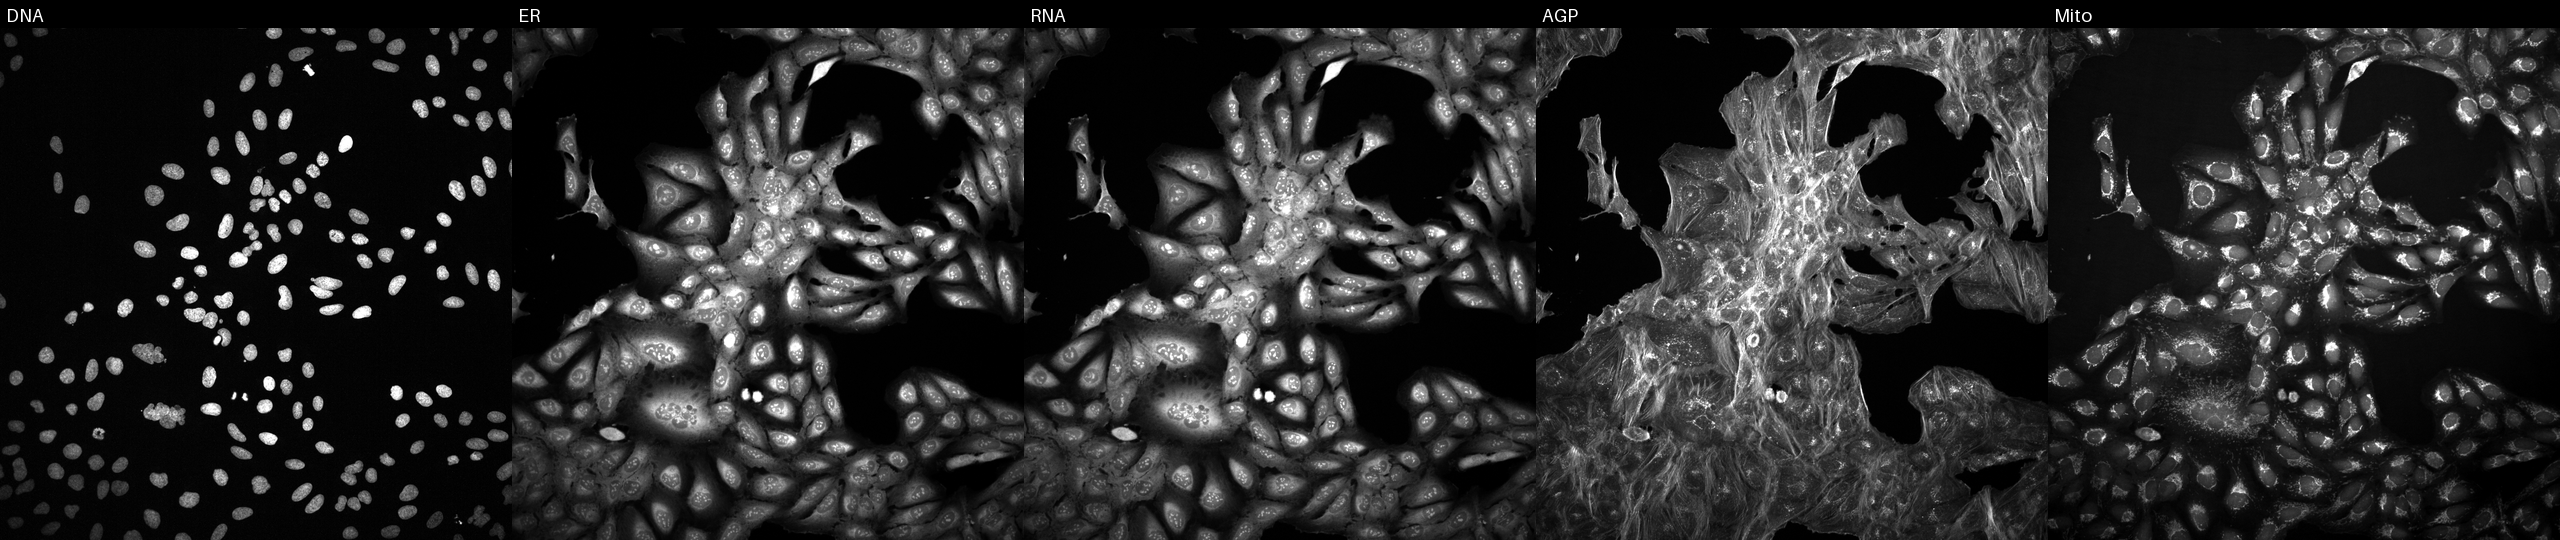
High-content fluorescence microscopy (Cell Painting). Cell line: U2OS. Perturbation: exposed to DMSO alone as a negative control. Channels (left→right): DNA, ER, RNA, AGP, and Mito.